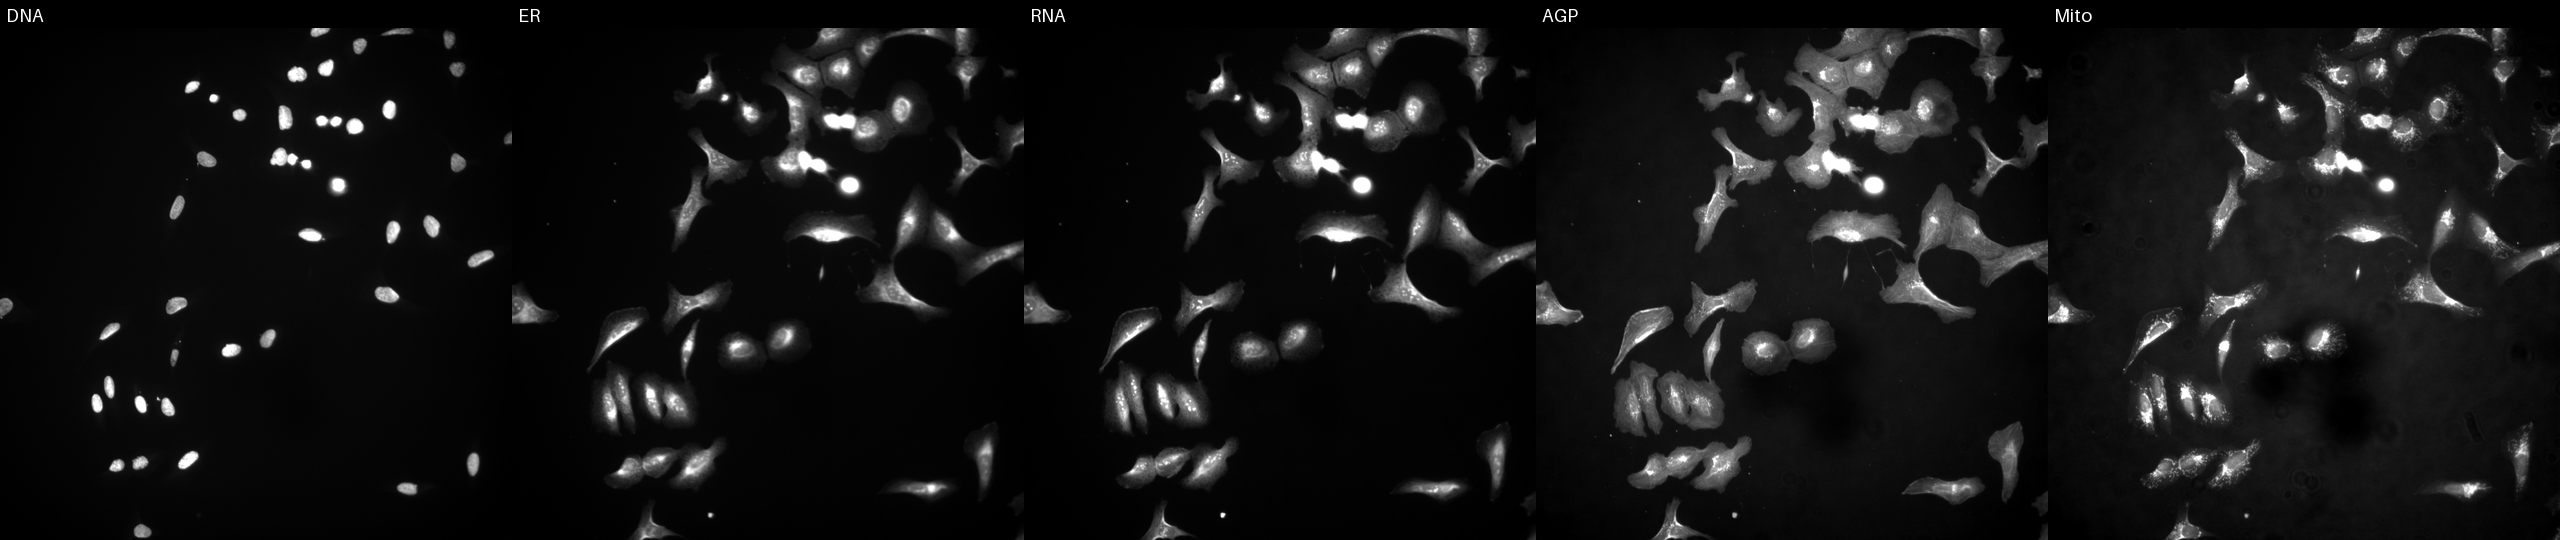
Channels (left→right): Hoechst 33342, concanavalin A, SYTO 14, phalloidin and WGA, MitoTracker. U2OS osteosarcoma cells transduced with an ORF construct for HSD17B7 (JUMP id JCP2022_909610). Cell Painting assay, JUMP-CP dataset. Source 4, plate BR00124790, well N18.